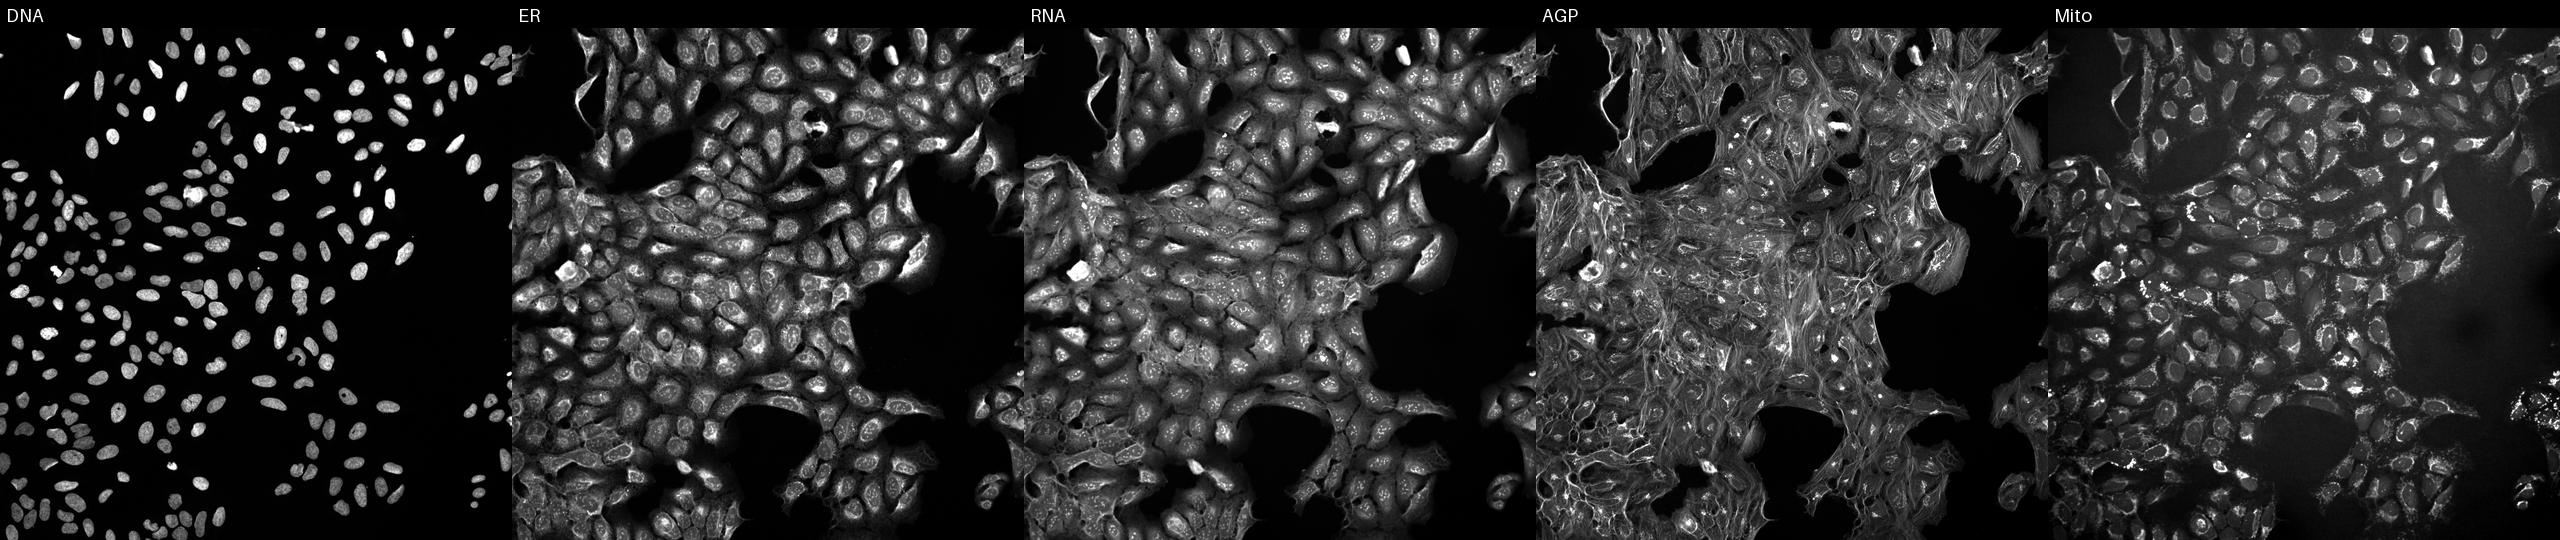
This image strip shows the five Cell Painting channels for a single field of U2OS cells exposed to DMSO alone as a negative control. Panels show, left to right, Hoechst 33342, concanavalin A, SYTO 14, phalloidin and WGA, MitoTracker.